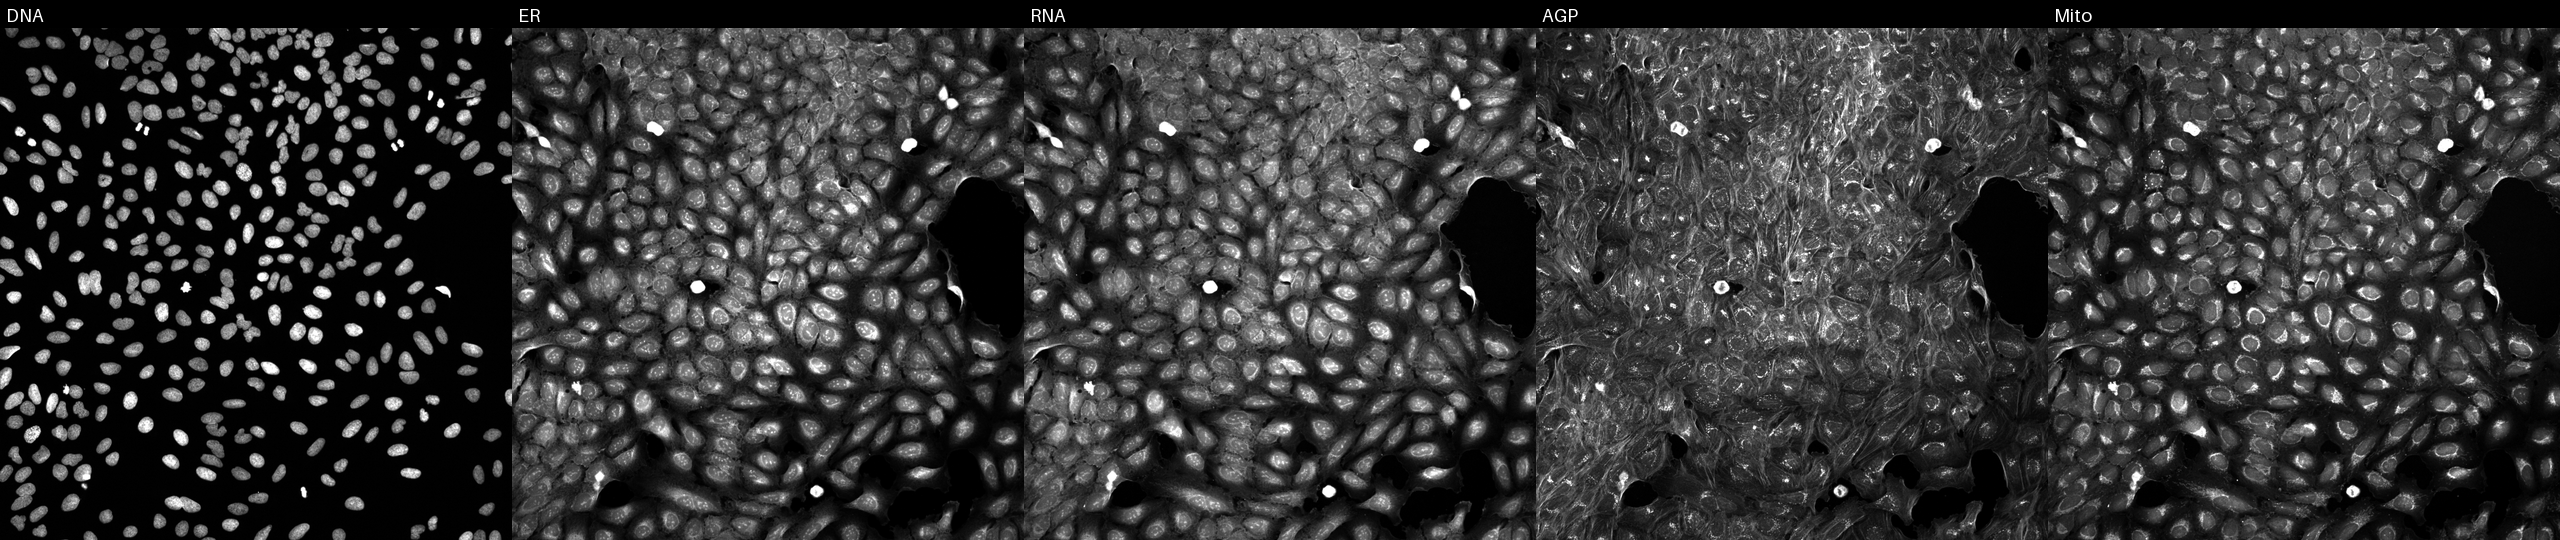
High-content fluorescence microscopy (Cell Painting). Cell line: U2OS. Perturbation: exposed to a small-molecule compound (JUMP id JCP2022_003607). Channels (left→right): DNA, ER, RNA, AGP, and Mito.